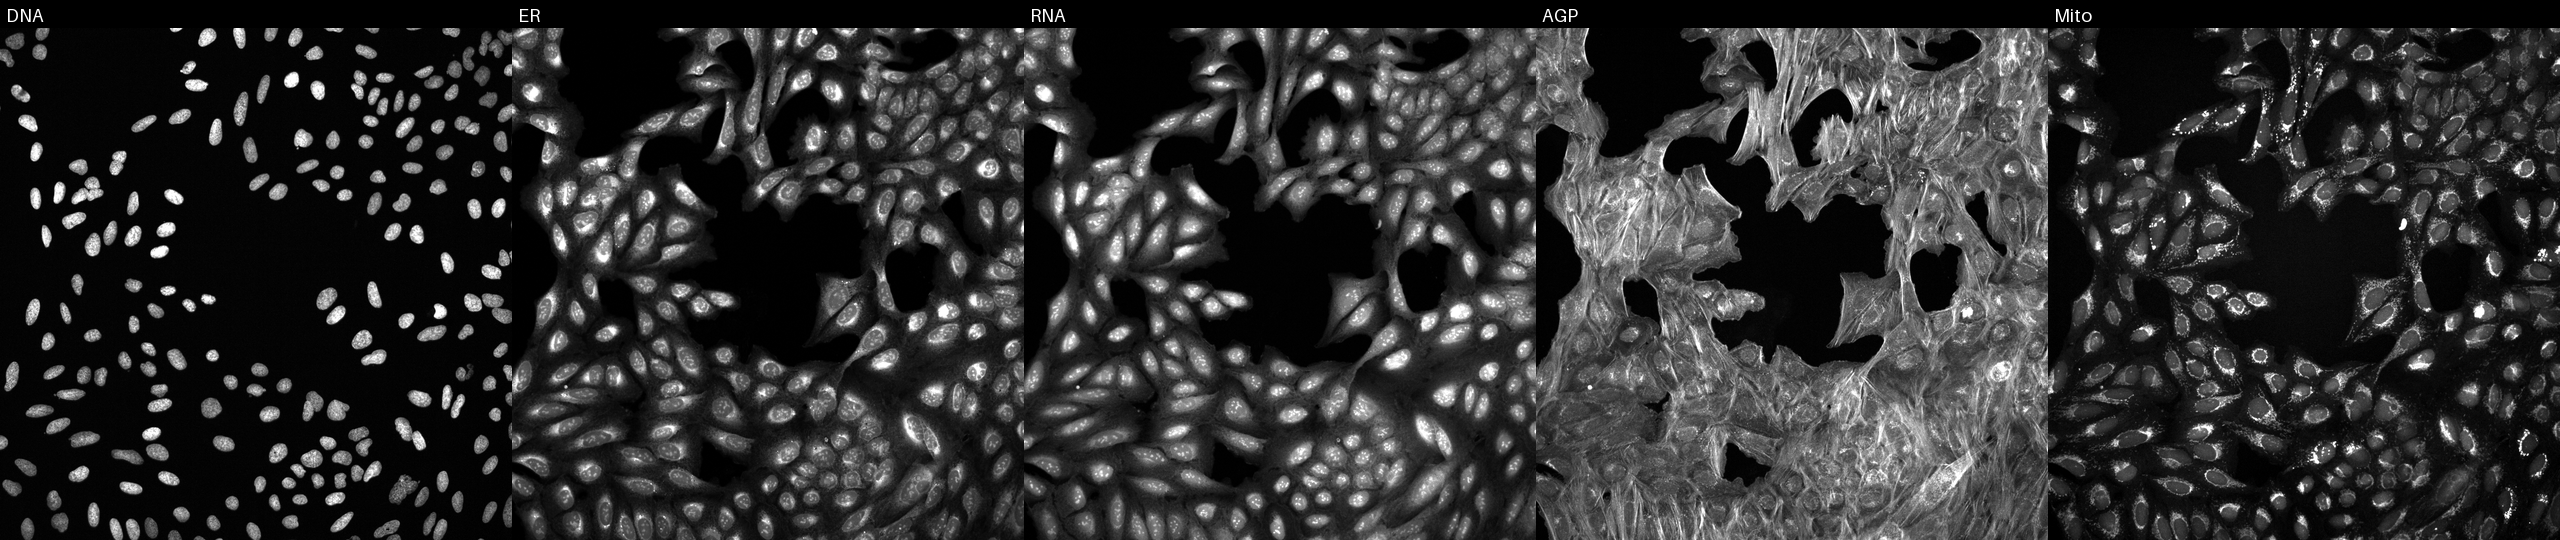
This image strip shows the five Cell Painting channels for a single field of U2OS cells exposed to a small-molecule compound. From left to right: Hoechst 33342, concanavalin A, SYTO 14, phalloidin and WGA, MitoTracker.